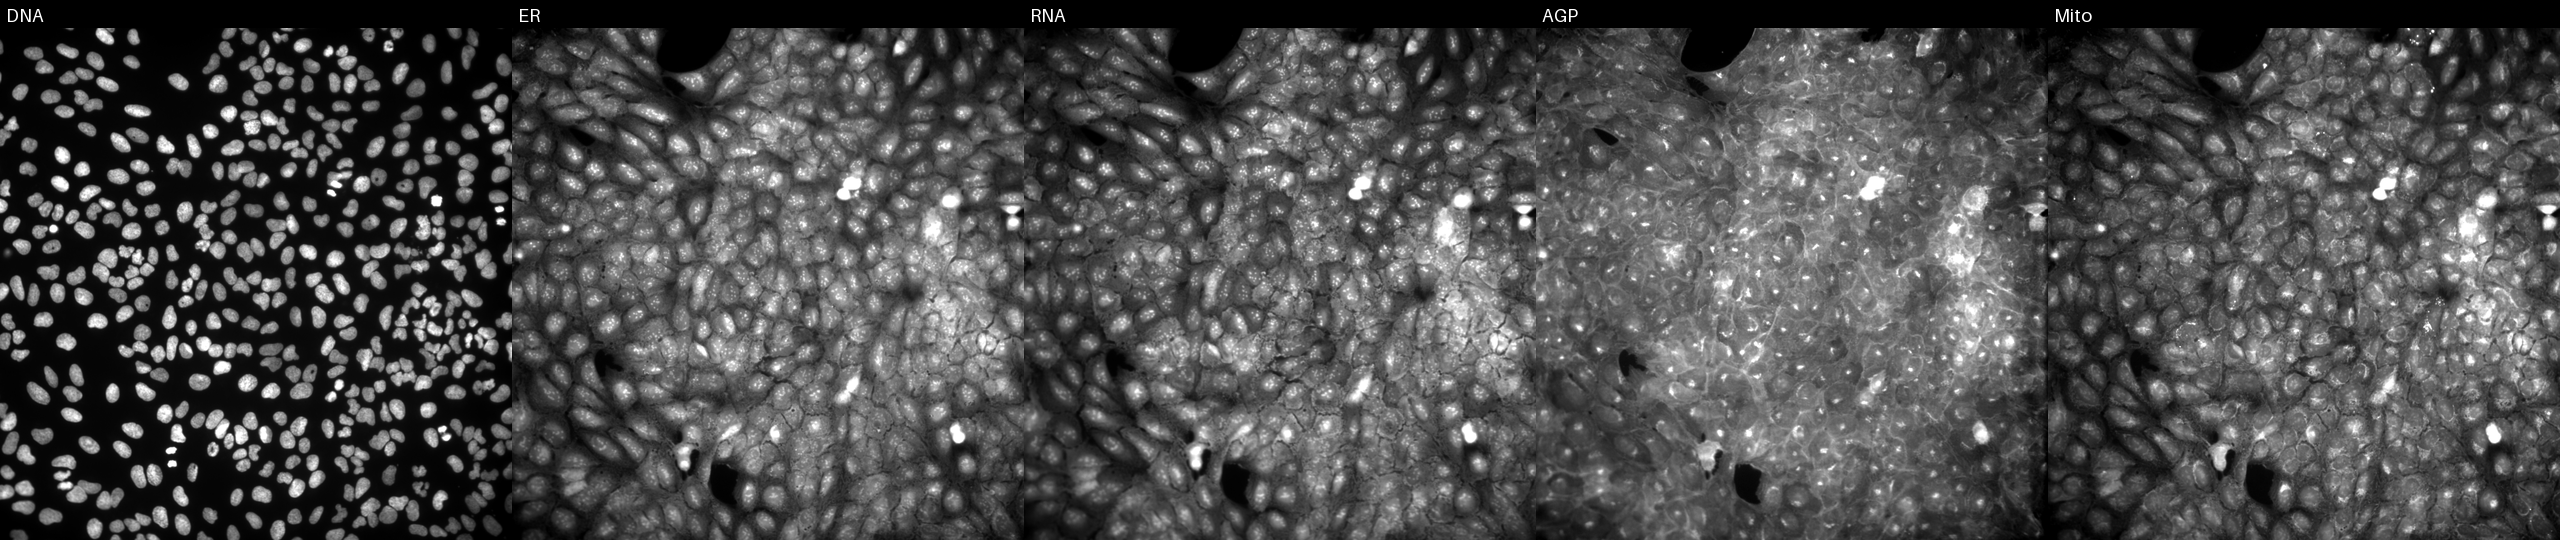
This image strip shows the five Cell Painting channels for a single field of U2OS cells exposed to a small-molecule compound. The five panels, left to right, show DNA (nuclei); ER (endoplasmic reticulum); RNA (nucleoli and cytoplasmic RNA); AGP (actin cytoskeleton, Golgi, and plasma membrane); Mito (mitochondria).